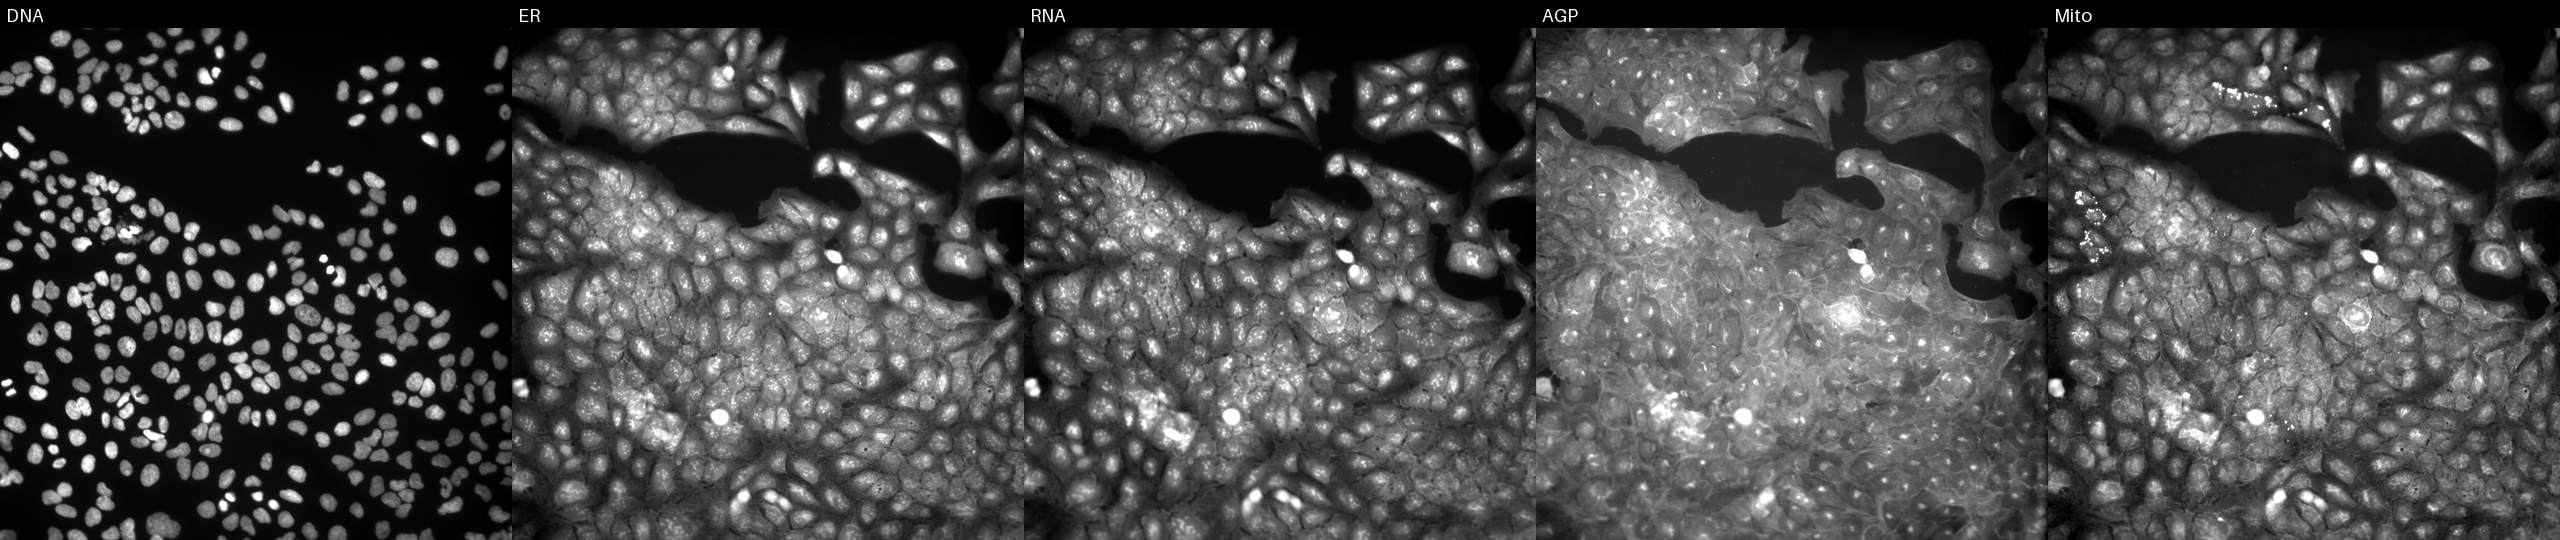
JUMP Cell Painting — COMPOUND plate. U2OS cells perturbed with a small-molecule compound (JUMP id JCP2022_099017). Panels show, left to right, Hoechst 33342, concanavalin A, SYTO 14, phalloidin and WGA, MitoTracker.